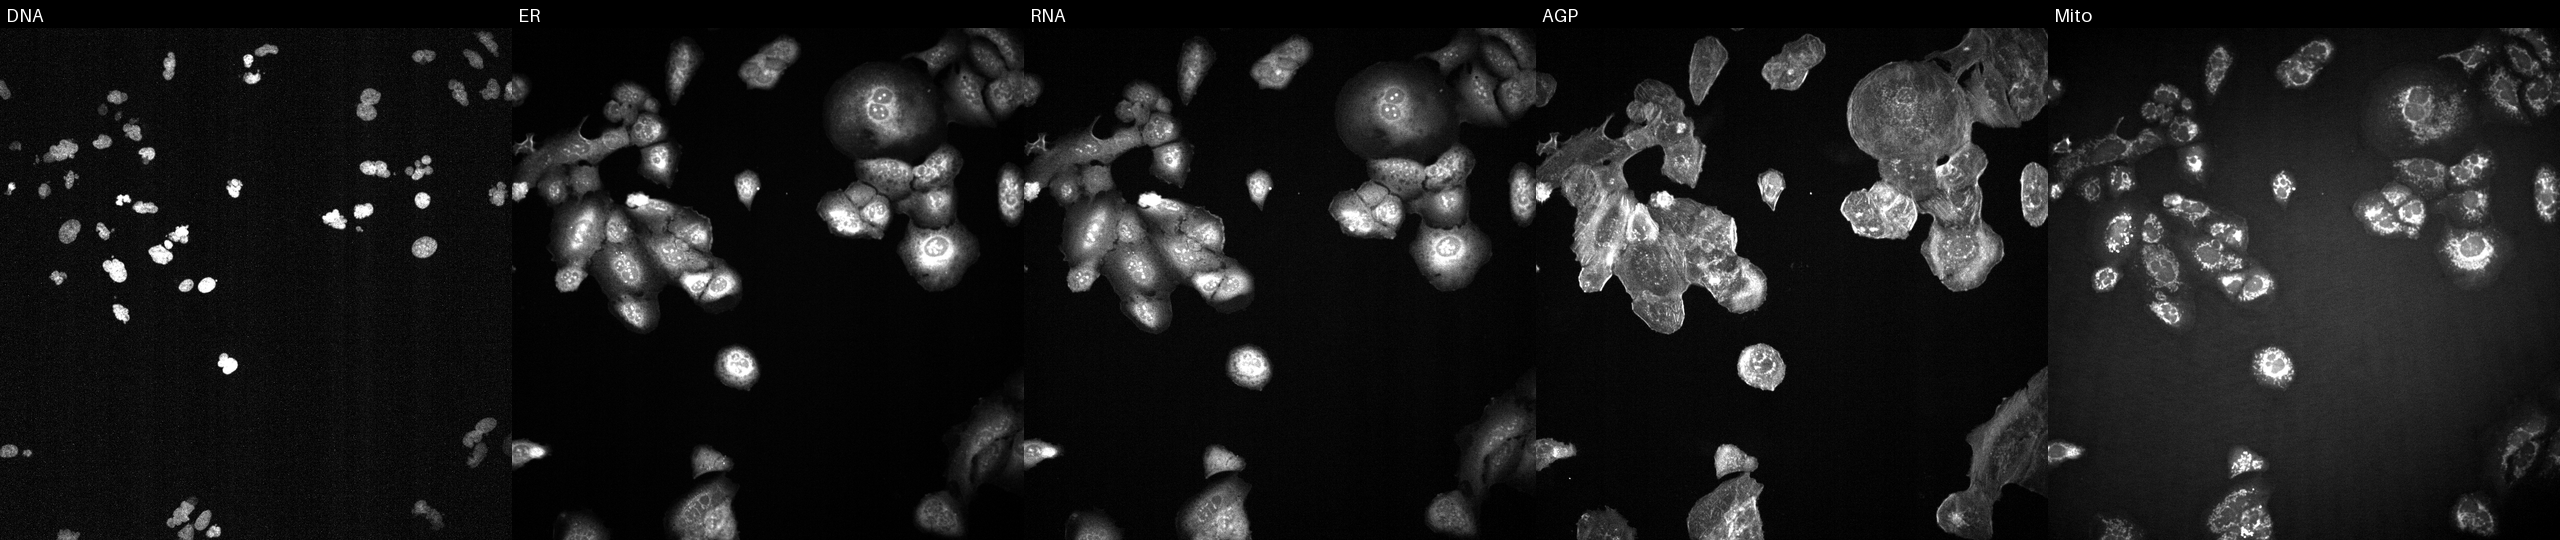
This image strip shows the five Cell Painting channels for a single field of U2OS cells perturbed with a small-molecule compound (InChIKey JOLJIIDDOBNFHW-UHFFFAOYSA-N). Panels show, left to right, DNA (nuclei); ER (endoplasmic reticulum); RNA (nucleoli and cytoplasmic RNA); AGP (actin cytoskeleton, Golgi, and plasma membrane); Mito (mitochondria). Source 2, plate 1053599503, well H01.